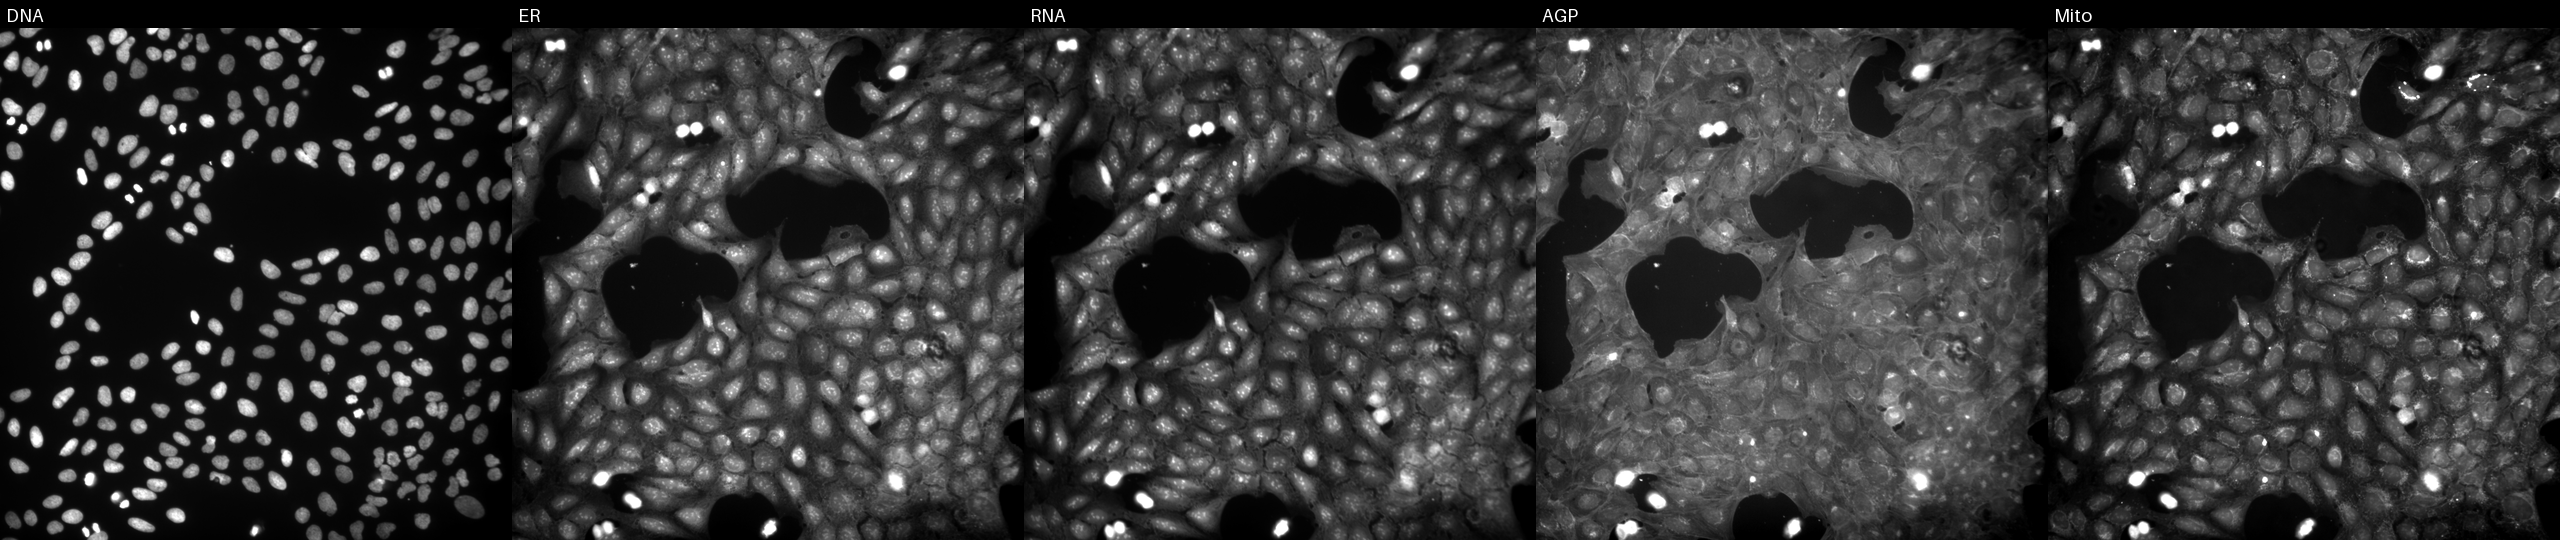
Five-channel Cell Painting image of U2OS cells treated with aloxistatin (positive-control compound) (JUMP id JCP2022_085227). Channels (left→right): DNA (nuclei); ER (endoplasmic reticulum); RNA (nucleoli and cytoplasmic RNA); AGP (actin cytoskeleton, Golgi, and plasma membrane); Mito (mitochondria).